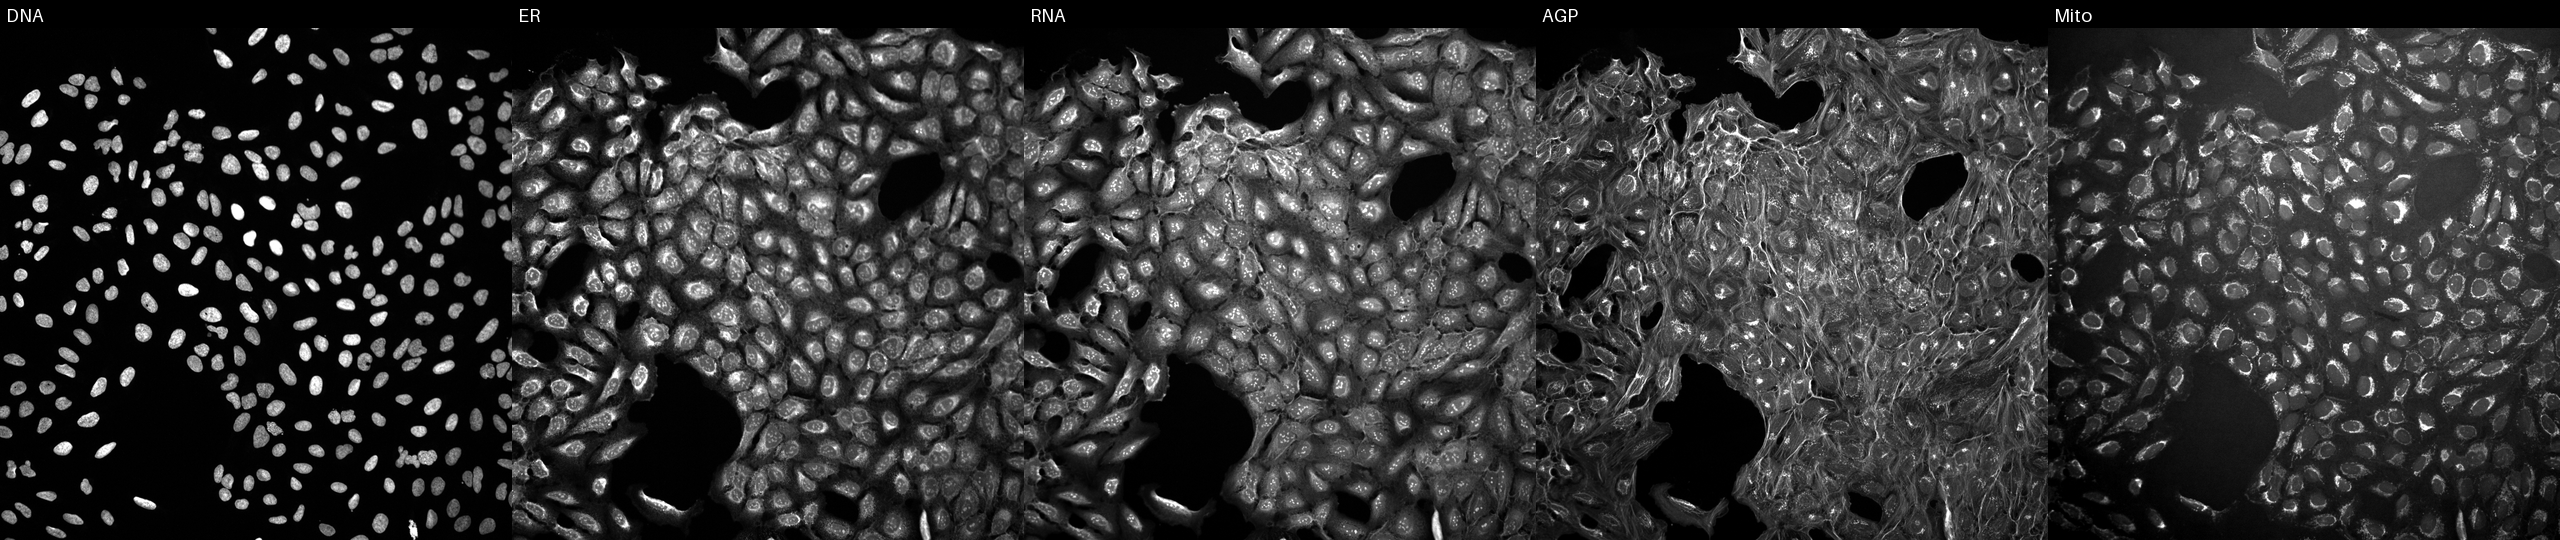
JUMP Cell Painting — COMPOUND plate. U2OS cells exposed to a small-molecule compound. Panels show, left to right, Hoechst 33342, concanavalin A, SYTO 14, phalloidin and WGA, MitoTracker.